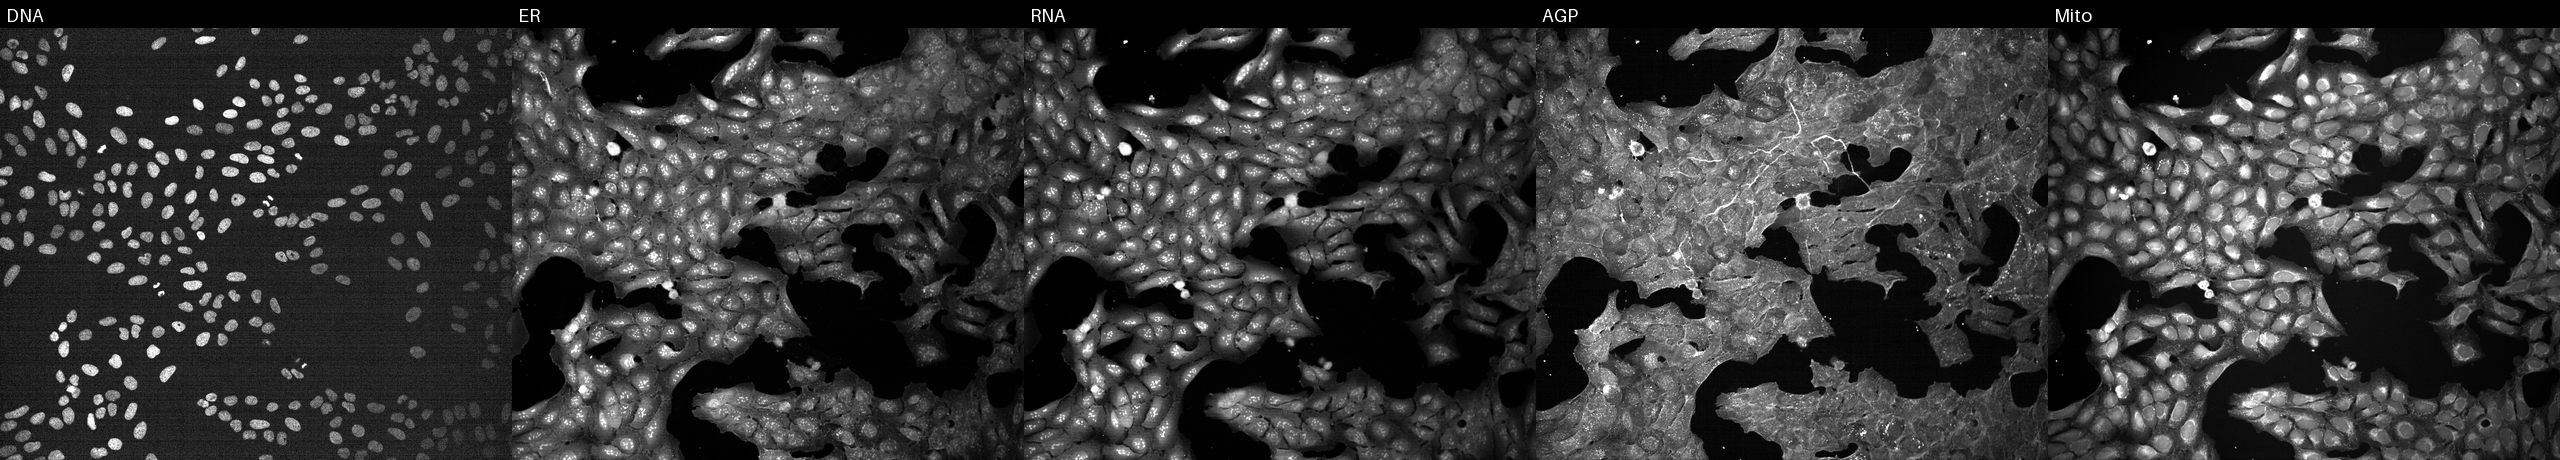
JUMP Cell Painting — TARGET2 plate. U2OS cells perturbed with a small-molecule compound (InChIKey WXPNDRBBWZMPQG-UHFFFAOYSA-N) [SMILES: Cc1cc2c(s1)=Nc1ccccc1NC=2N1CCN(C)CC1] (JUMP id JCP2022_101857). From left to right: DNA (nuclei); ER (endoplasmic reticulum); RNA (nucleoli and cytoplasmic RNA); AGP (actin cytoskeleton, Golgi, and plasma membrane); Mito (mitochondria).